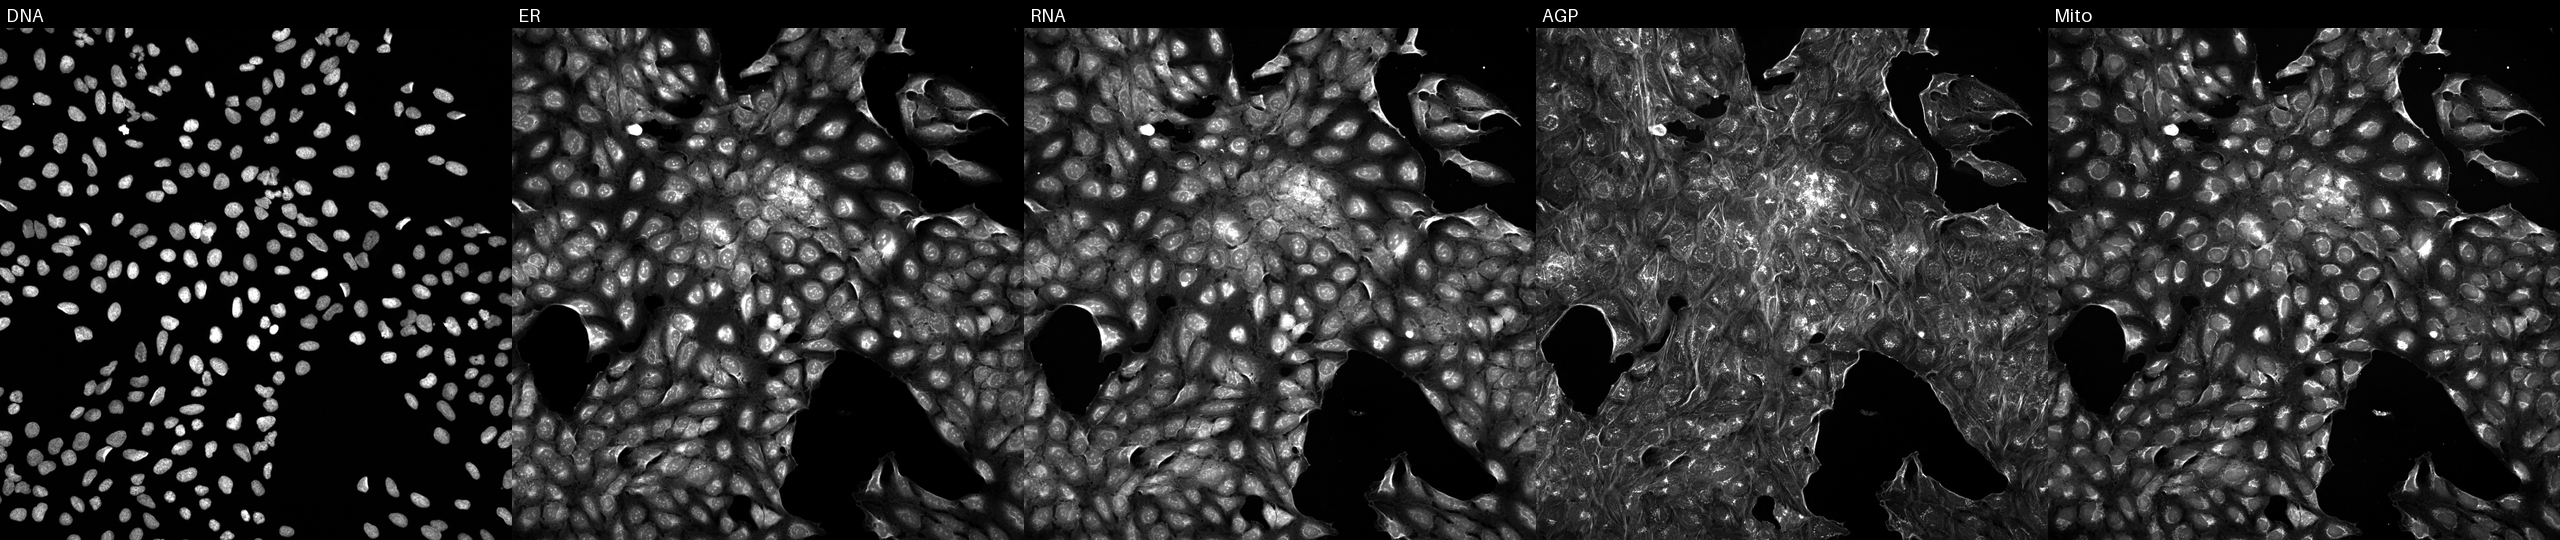
This image strip shows the five Cell Painting channels for a single field of U2OS cells exposed to a small-molecule compound (InChIKey YGZDJHHSJYOEKR-UHFFFAOYSA-N) [SMILES: Cc1csc(C2CCCCN2Cc2nc(C)no2)n1] (JUMP id JCP2022_108379). The five panels, left to right, show DNA, ER, RNA, AGP, and Mito.